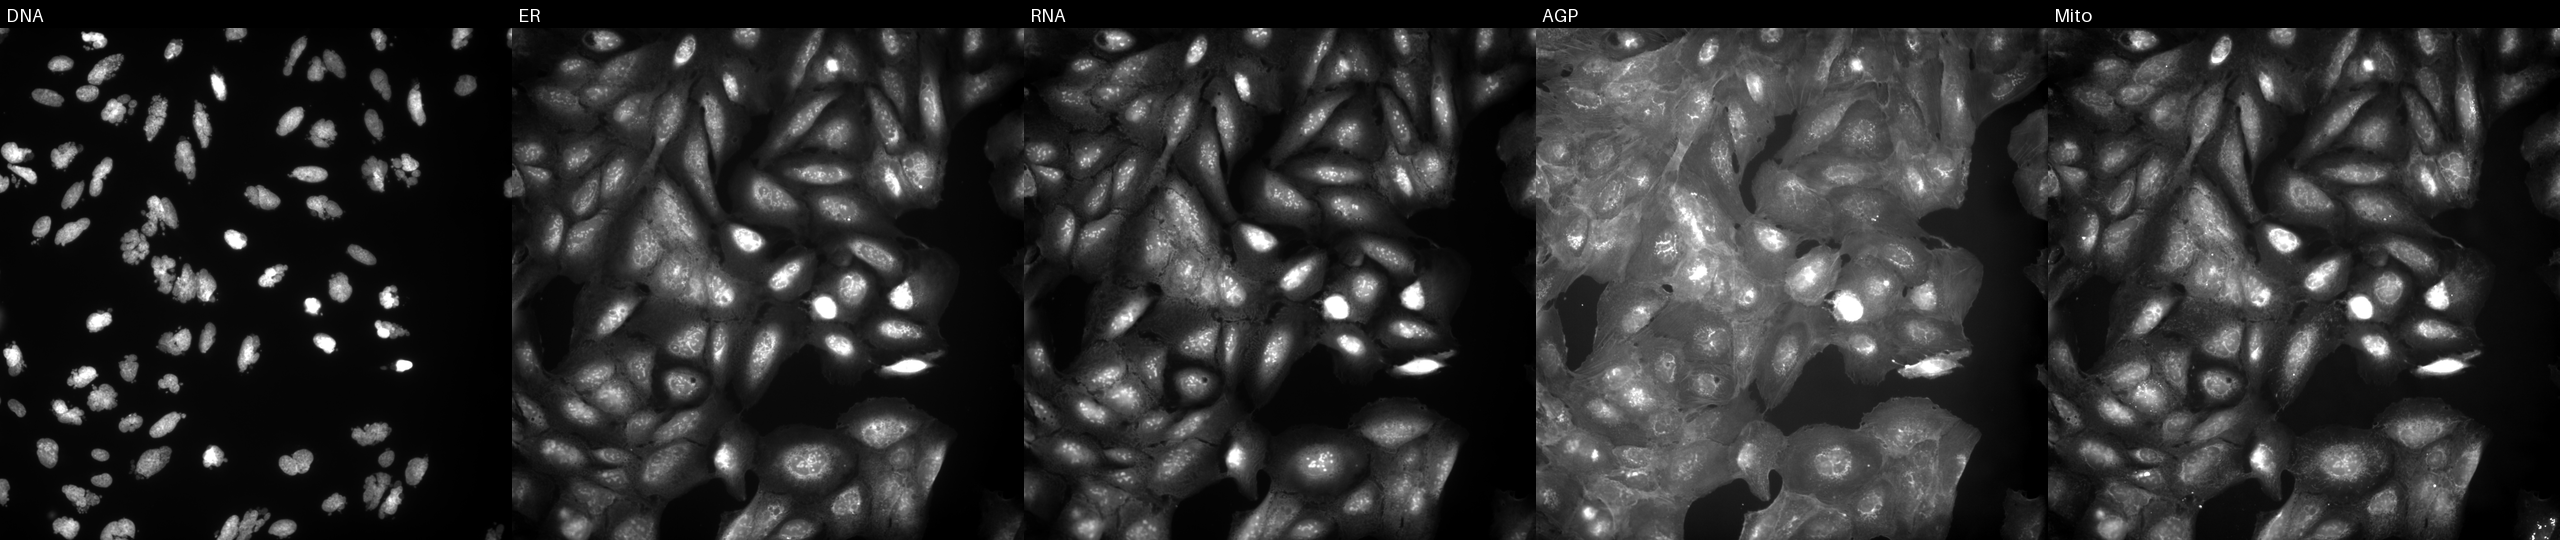
This image strip shows the five Cell Painting channels for a single field of U2OS cells exposed to the positive-control compound AMG900. Panels show, left to right, DNA, ER, RNA, AGP, and Mito.